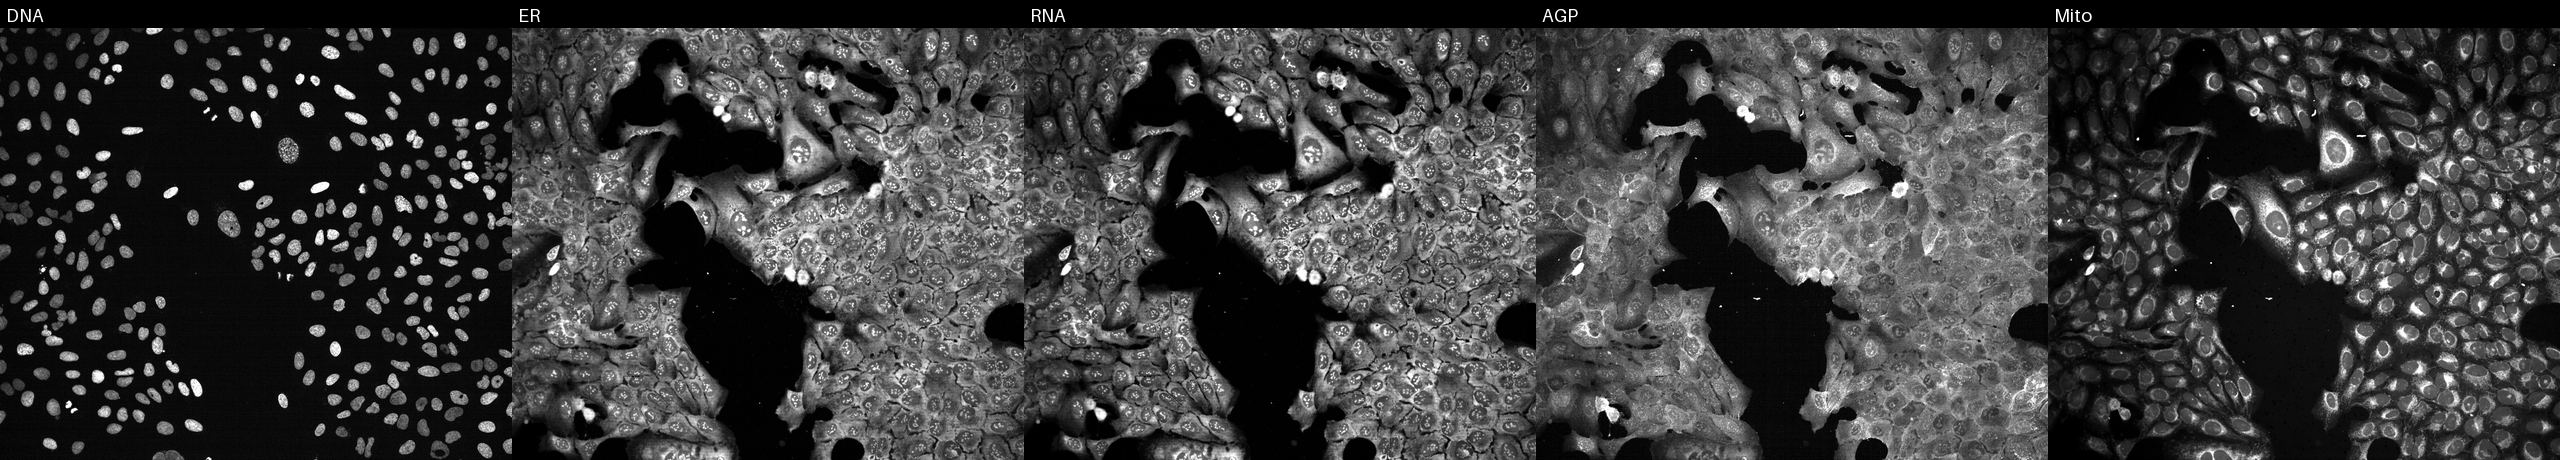
This image strip shows the five Cell Painting channels for a single field of U2OS cells following CRISPR knockout of CA4. From left to right: DNA, ER, RNA, AGP, and Mito.